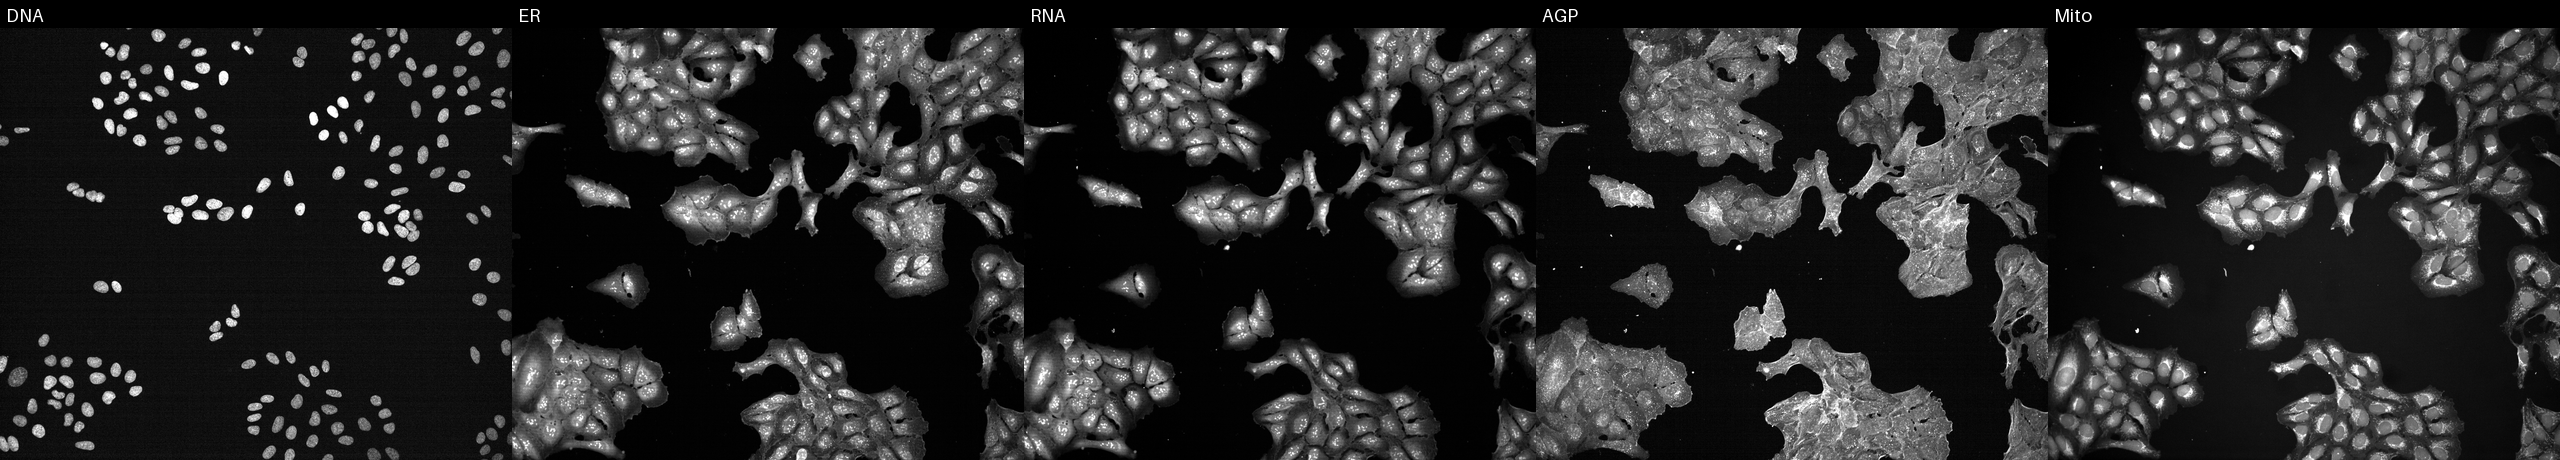
JUMP Cell Painting — TARGET2 plate. U2OS cells exposed to a small-molecule compound (InChIKey NMUSYJAQQFHJEW-UHFFFAOYSA-N) (JUMP id JCP2022_060040). From left to right: Hoechst 33342, concanavalin A, SYTO 14, phalloidin and WGA, MitoTracker.